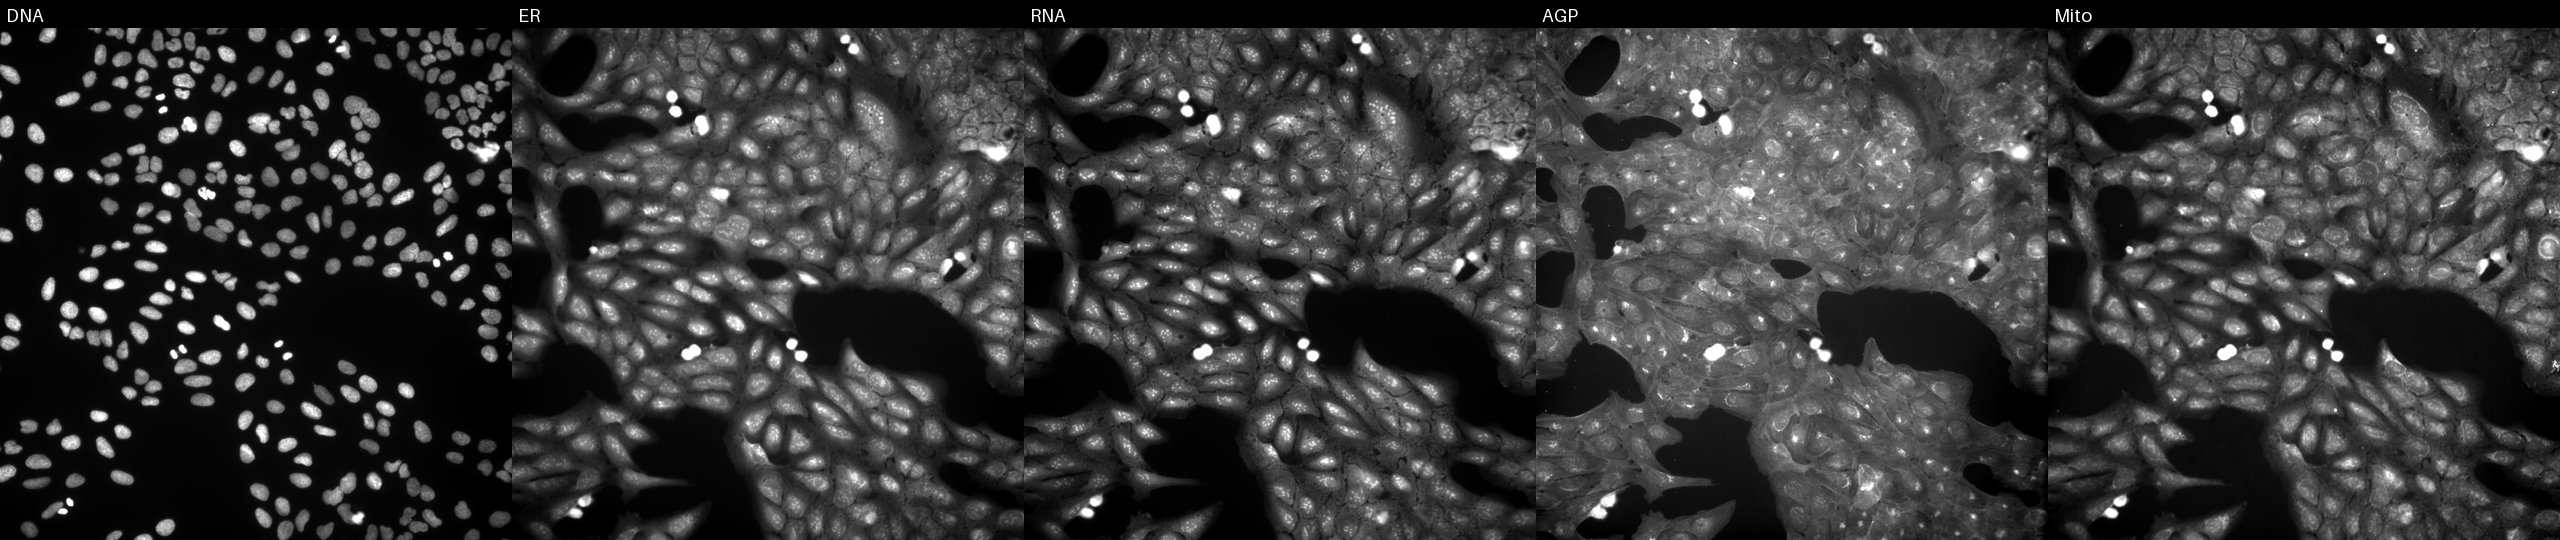
Five-channel Cell Painting image of U2OS cells exposed to a small-molecule compound (JUMP id JCP2022_079397). From left to right: Hoechst 33342, concanavalin A, SYTO 14, phalloidin and WGA, MitoTracker. Source 9, plate GR00003381, well D36.